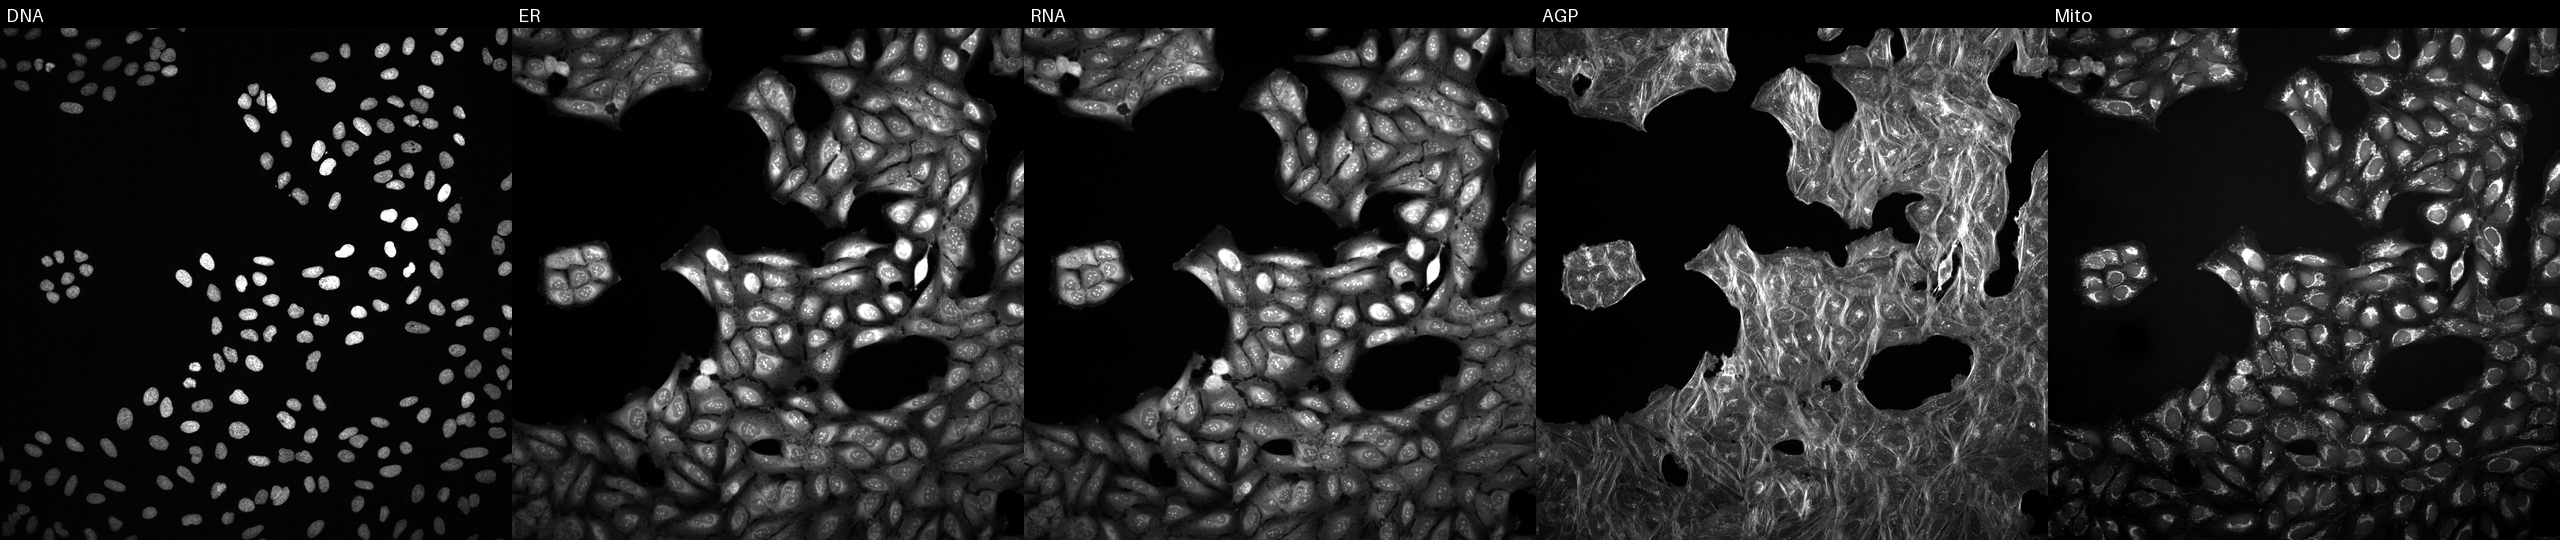
This image strip shows the five Cell Painting channels for a single field of U2OS cells exposed to a small-molecule compound (InChIKey VHOGYURTWQBHIL-UHFFFAOYSA-N). The five panels, left to right, show DNA, ER, RNA, AGP, and Mito. Source 2, plate 1053597936, well N10.